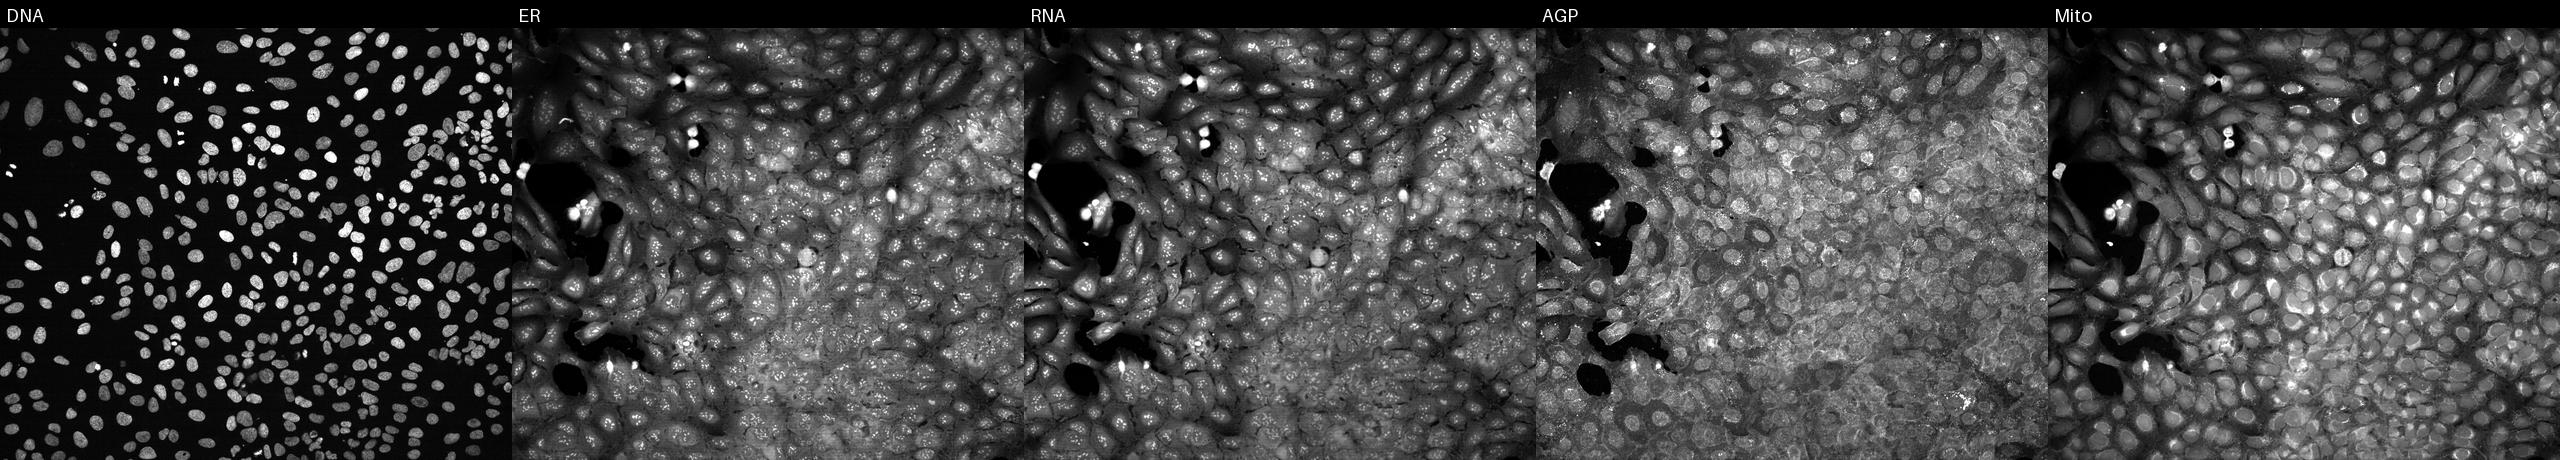
Panels show, left to right, DNA, ER, RNA, AGP, and Mito. U2OS osteosarcoma cells following CRISPR knockout of HAO2. Cell Painting assay, JUMP-CP dataset.